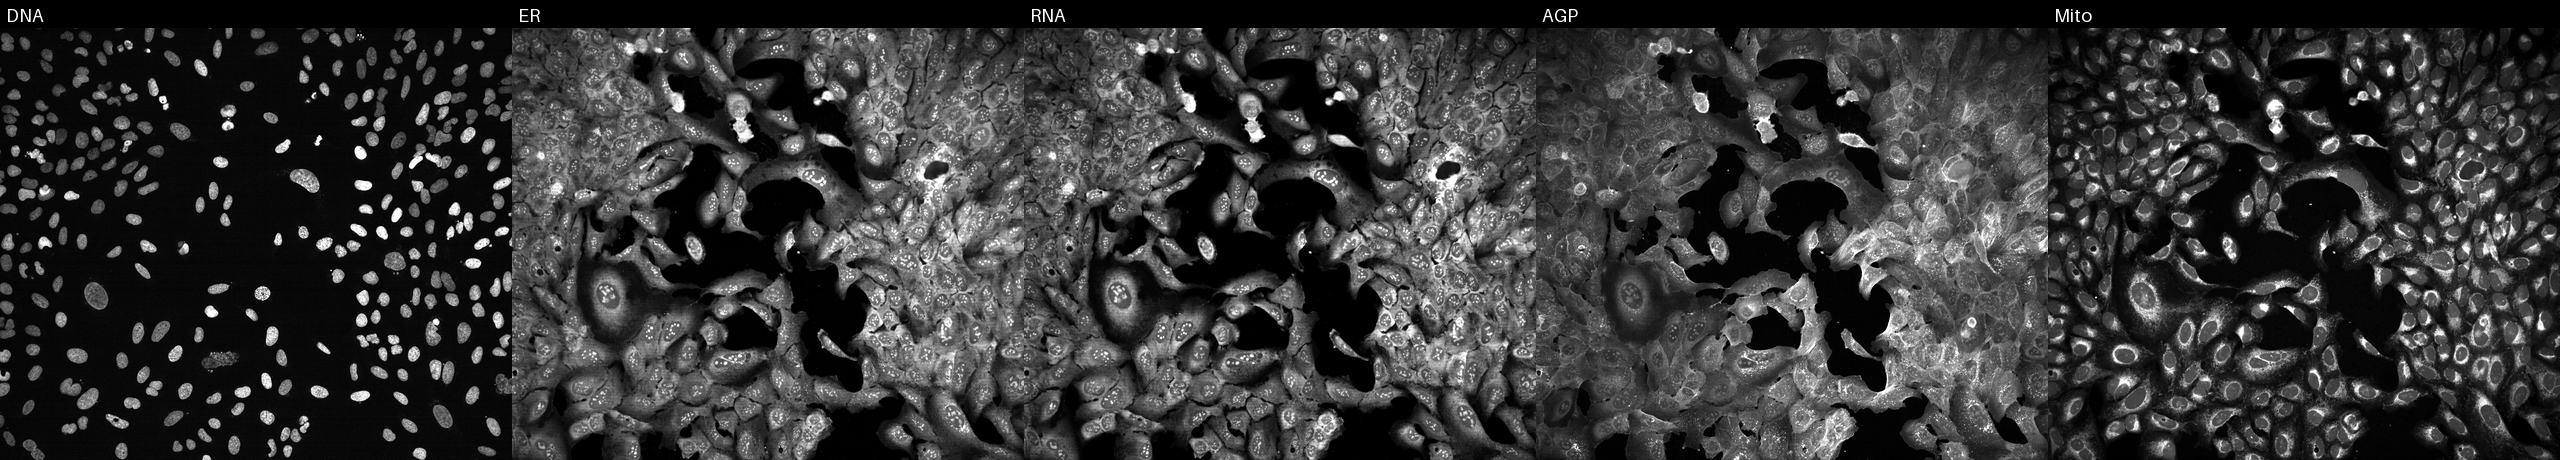
Five-channel Cell Painting image of U2OS cells following CRISPR knockout of THOP1. Panels show, left to right, DNA, ER, RNA, AGP, and Mito.